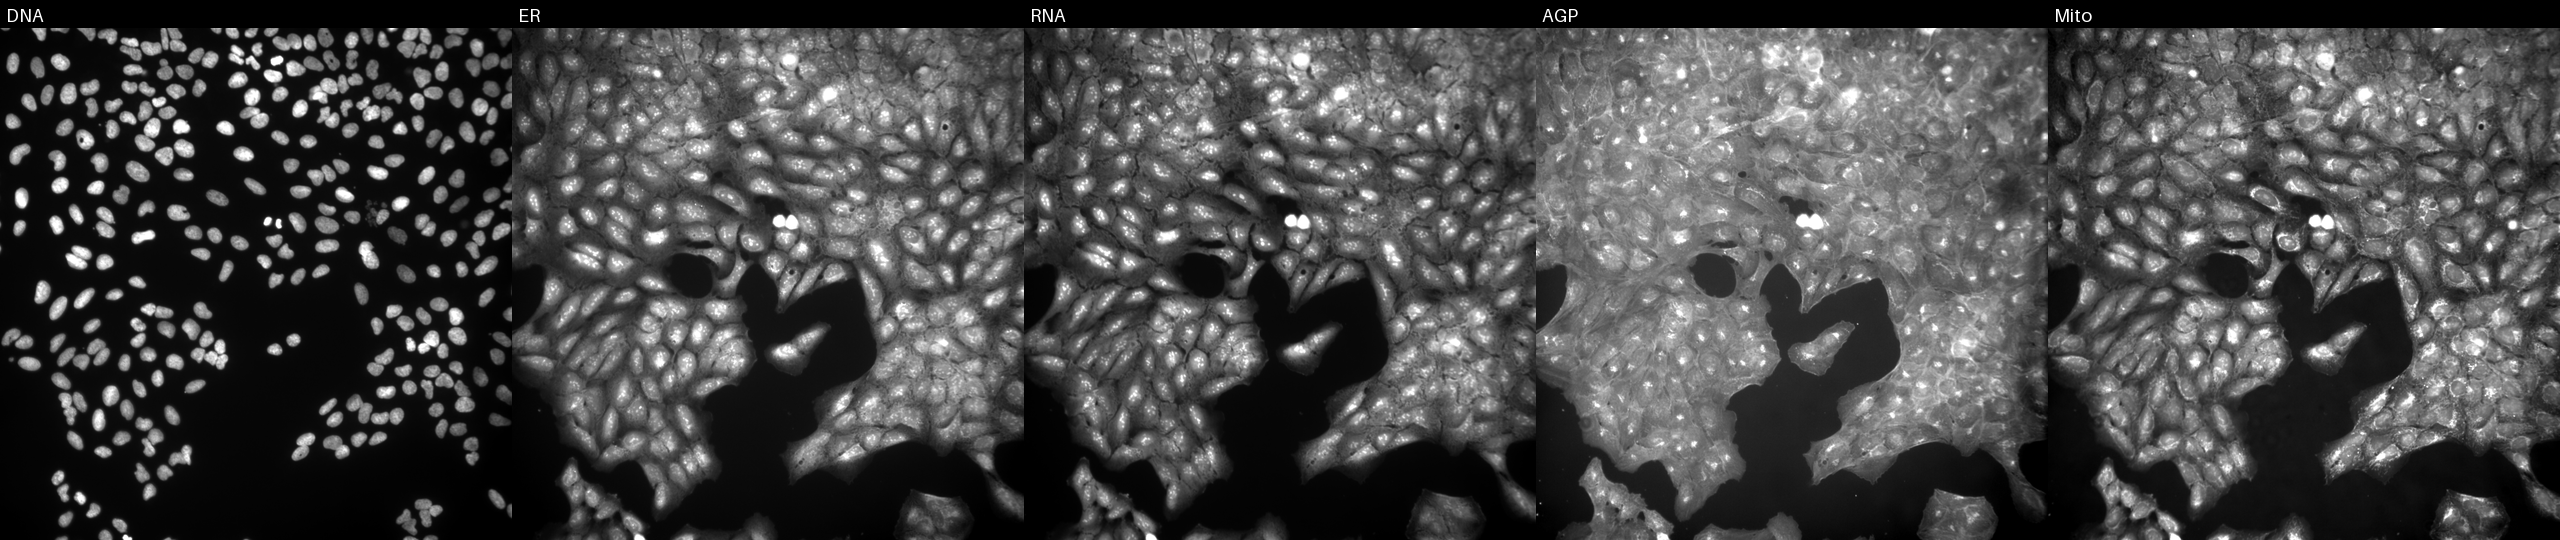
Channels (left→right): DNA, ER, RNA, AGP, and Mito. U2OS osteosarcoma cells exposed to a small-molecule compound [SMILES: COc1ccccc1NC(=O)c1ccccc1NC(=O)c1cccs1] (JUMP id JCP2022_020745). Cell Painting assay, JUMP-CP dataset.